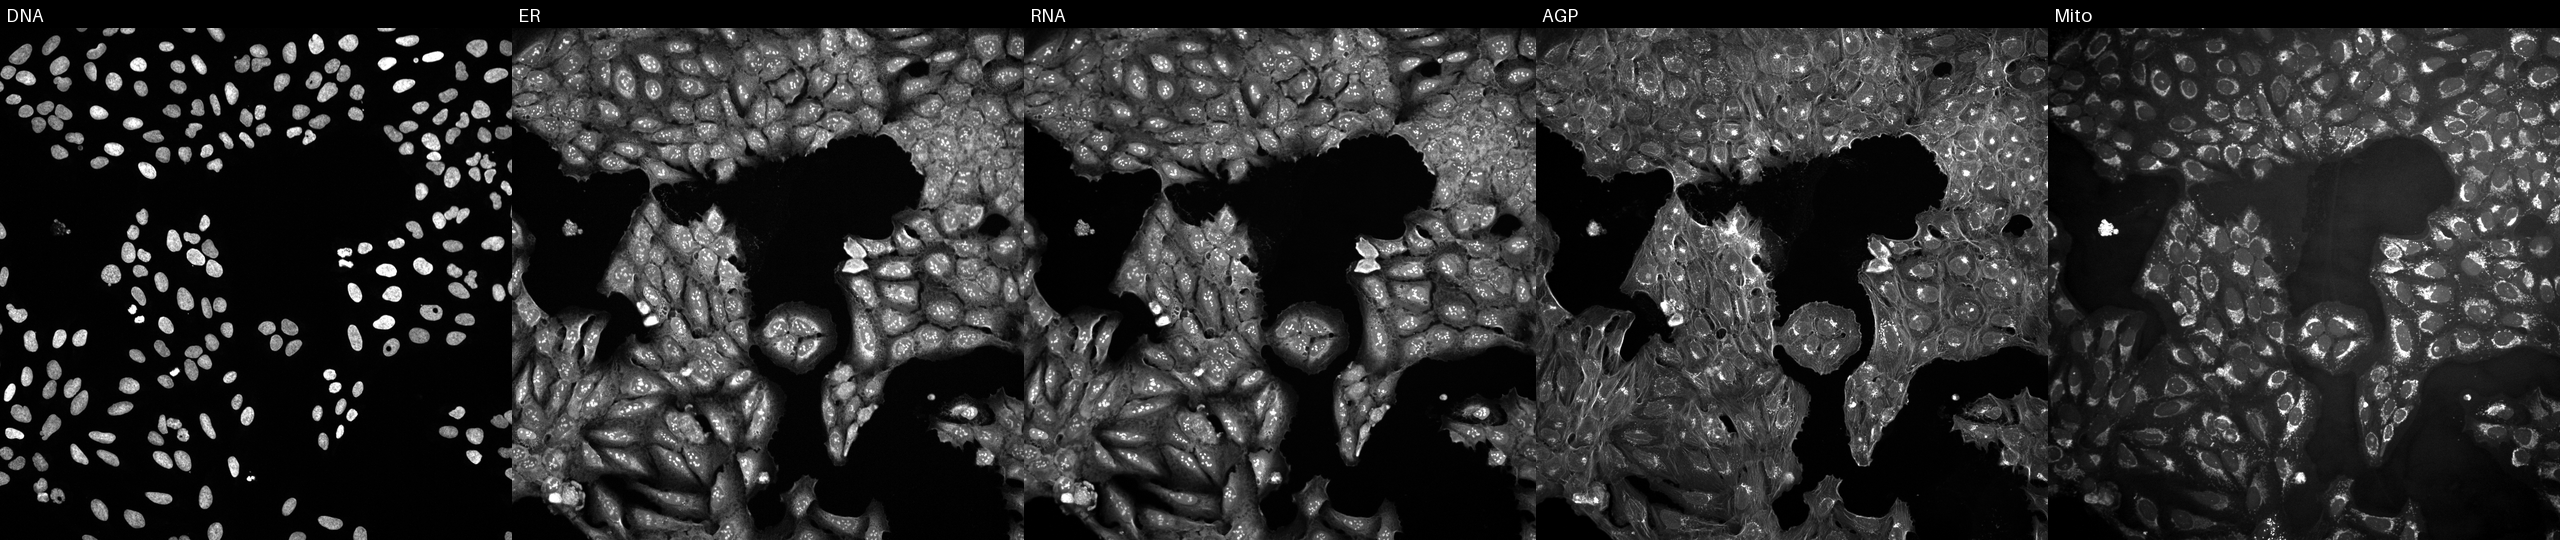
JUMP Cell Painting — COMPOUND plate. U2OS cells exposed to a small-molecule compound. Panels show, left to right, DNA, ER, RNA, AGP, and Mito.